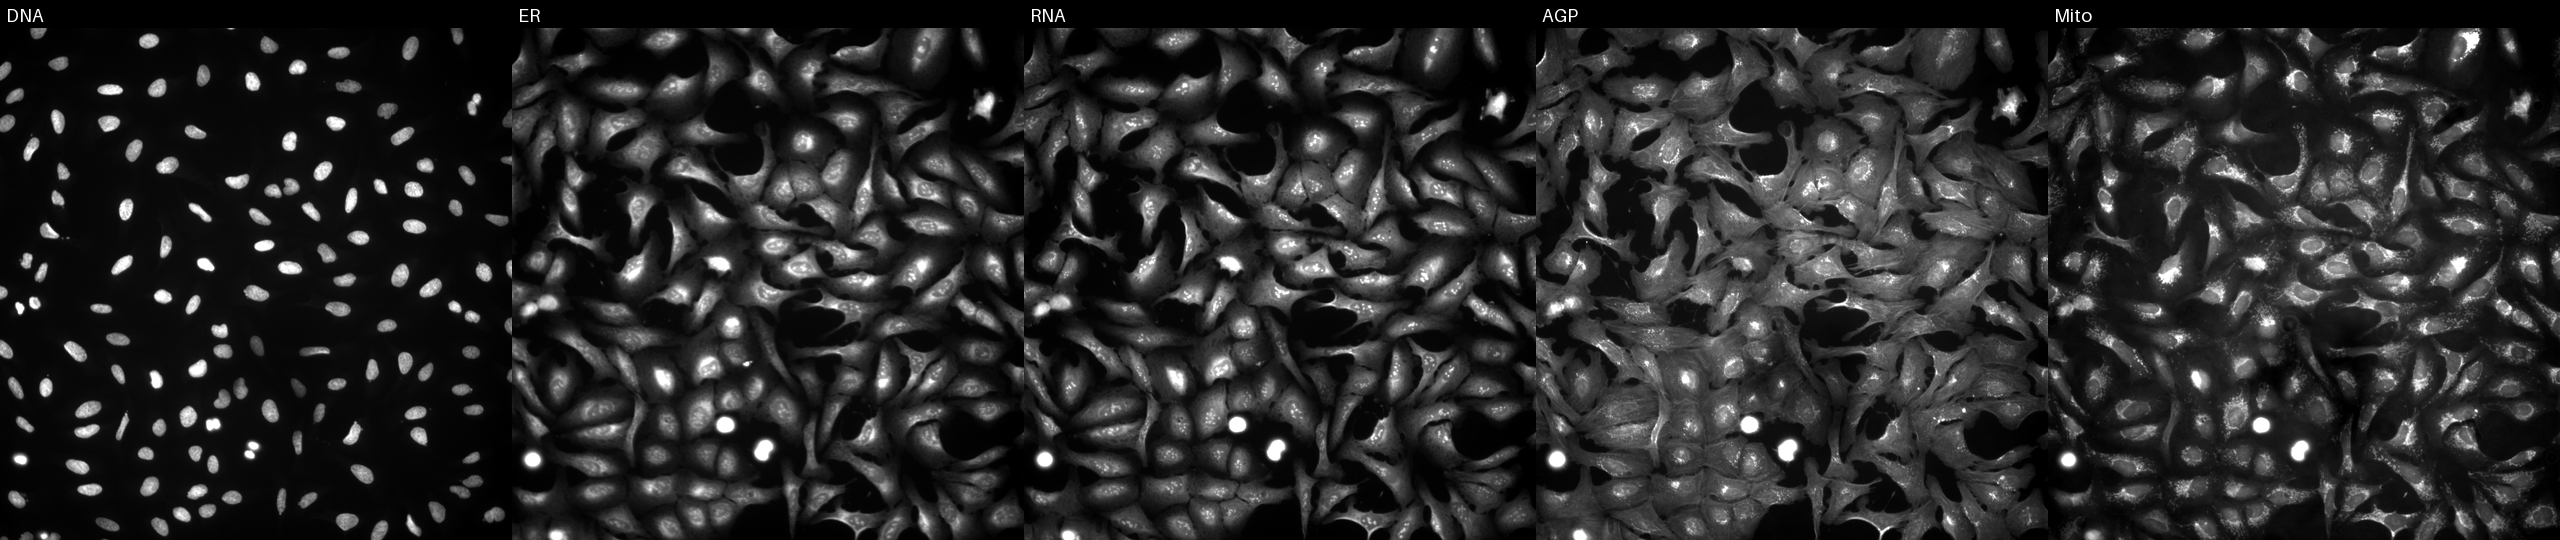
From left to right: DNA (nuclei); ER (endoplasmic reticulum); RNA (nucleoli and cytoplasmic RNA); AGP (actin cytoskeleton, Golgi, and plasma membrane); Mito (mitochondria). U2OS osteosarcoma cells transduced with an ORF construct for IRGM. Cell Painting assay, JUMP-CP dataset. Source 4, plate BR00124790, well P06.